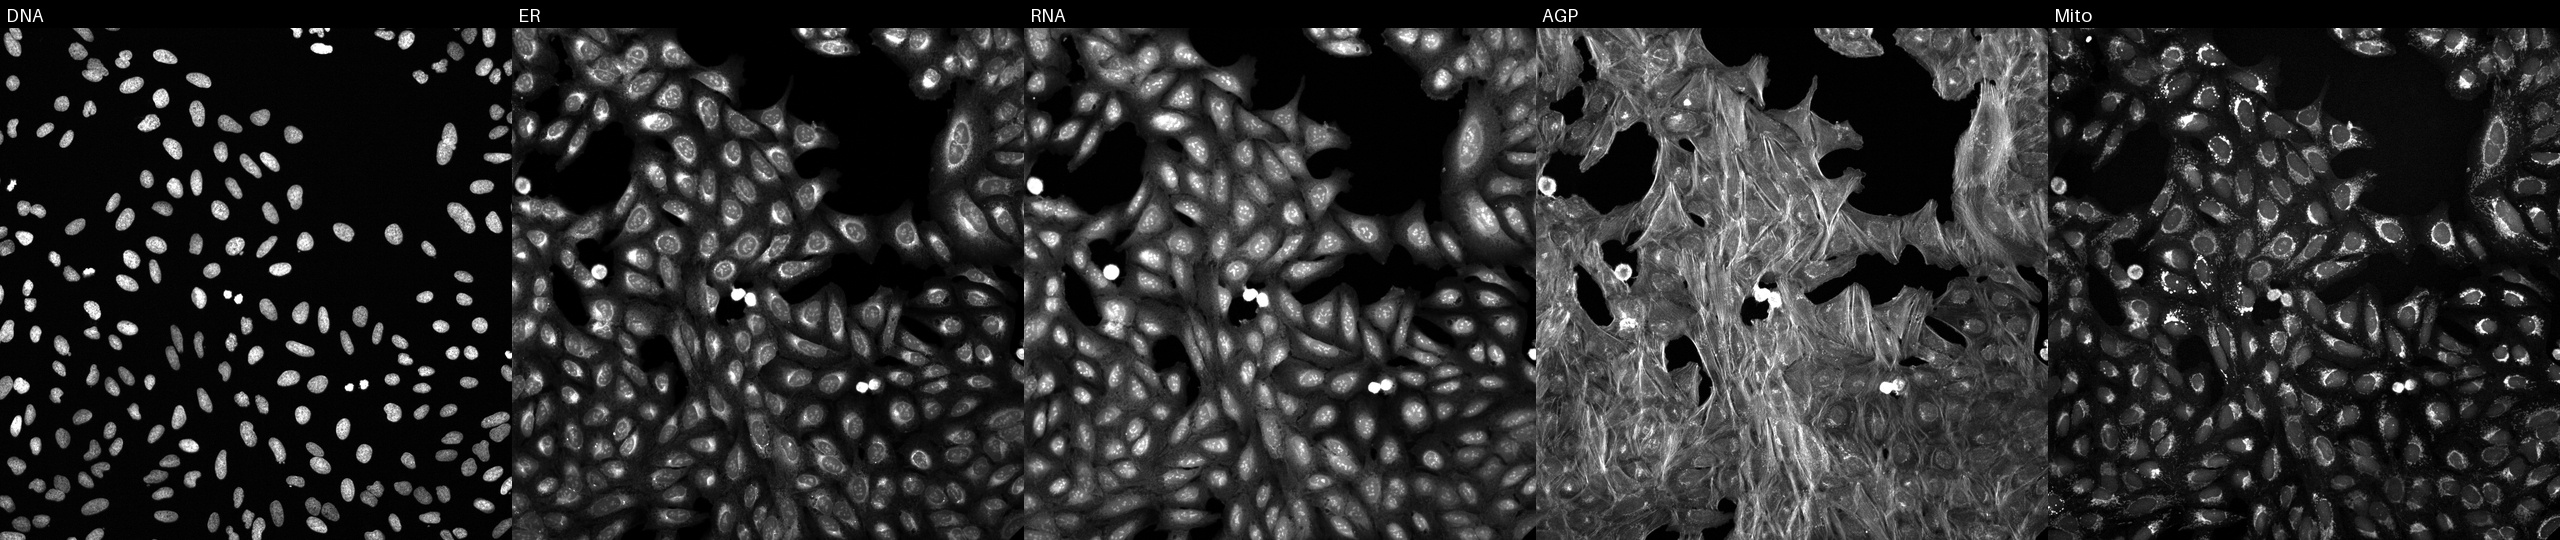
High-content fluorescence microscopy (Cell Painting). Cell line: U2OS. Perturbation: exposed to a small-molecule compound. The five panels, left to right, show DNA, ER, RNA, AGP, and Mito.